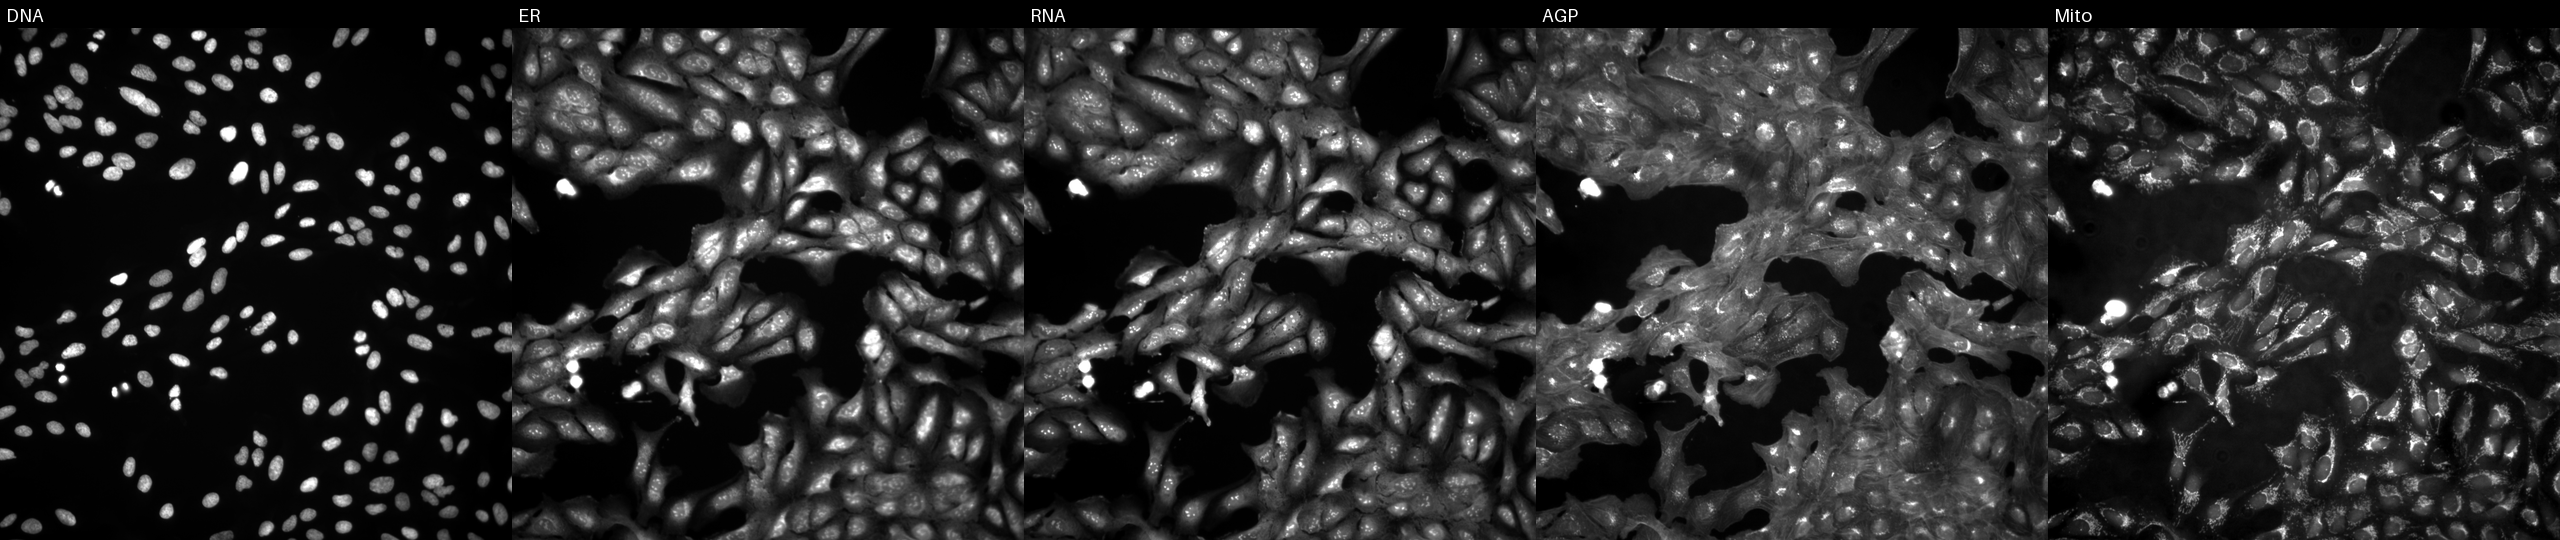
Five-channel Cell Painting image of U2OS cells in an empty control well (no perturbation). The five panels, left to right, show DNA (nuclei); ER (endoplasmic reticulum); RNA (nucleoli and cytoplasmic RNA); AGP (actin cytoskeleton, Golgi, and plasma membrane); Mito (mitochondria). Source 4, plate BR00123946, well M20.